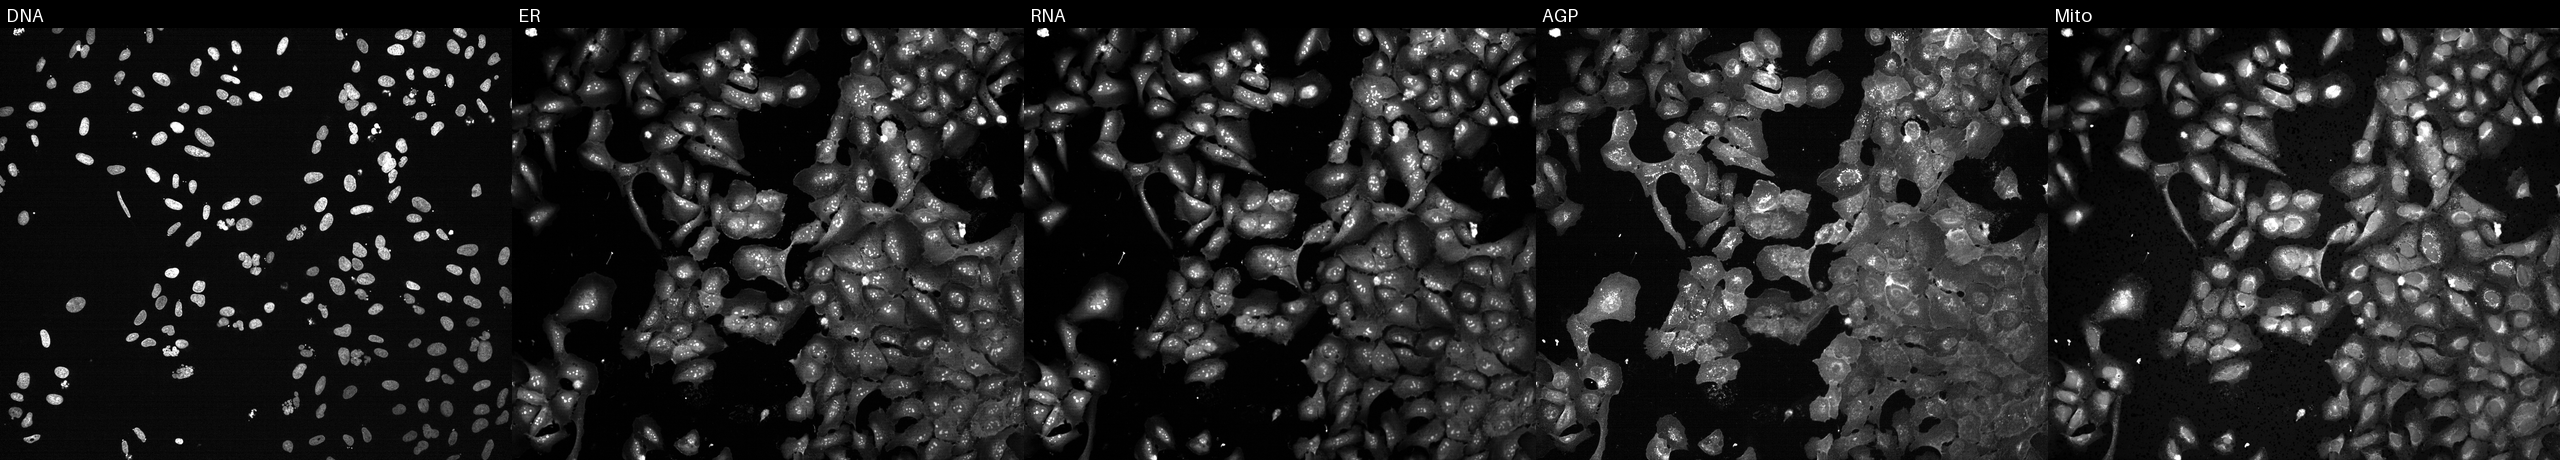
High-content fluorescence microscopy (Cell Painting). Cell line: U2OS. Perturbation: exposed to the positive-control compound TC-S-7004. From left to right: Hoechst 33342, concanavalin A, SYTO 14, phalloidin and WGA, MitoTracker. Source 13, plate CP-CC9-R1-02, well L24.